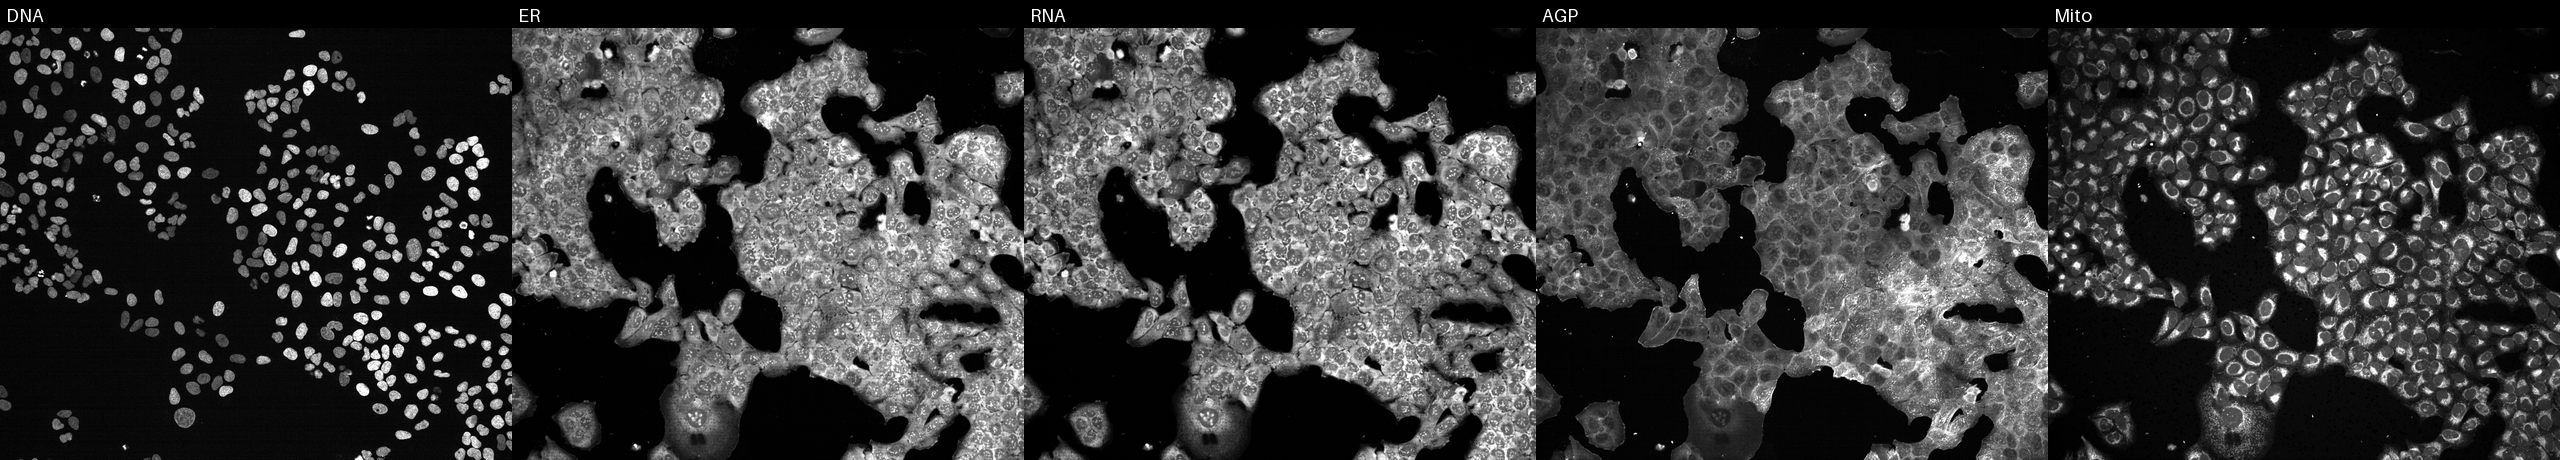
JUMP Cell Painting — CRISPR plate. U2OS cells exposed to the positive-control compound NVS-PAK1-1 (JUMP id JCP2022_064022). Panels show, left to right, Hoechst 33342, concanavalin A, SYTO 14, phalloidin and WGA, MitoTracker.